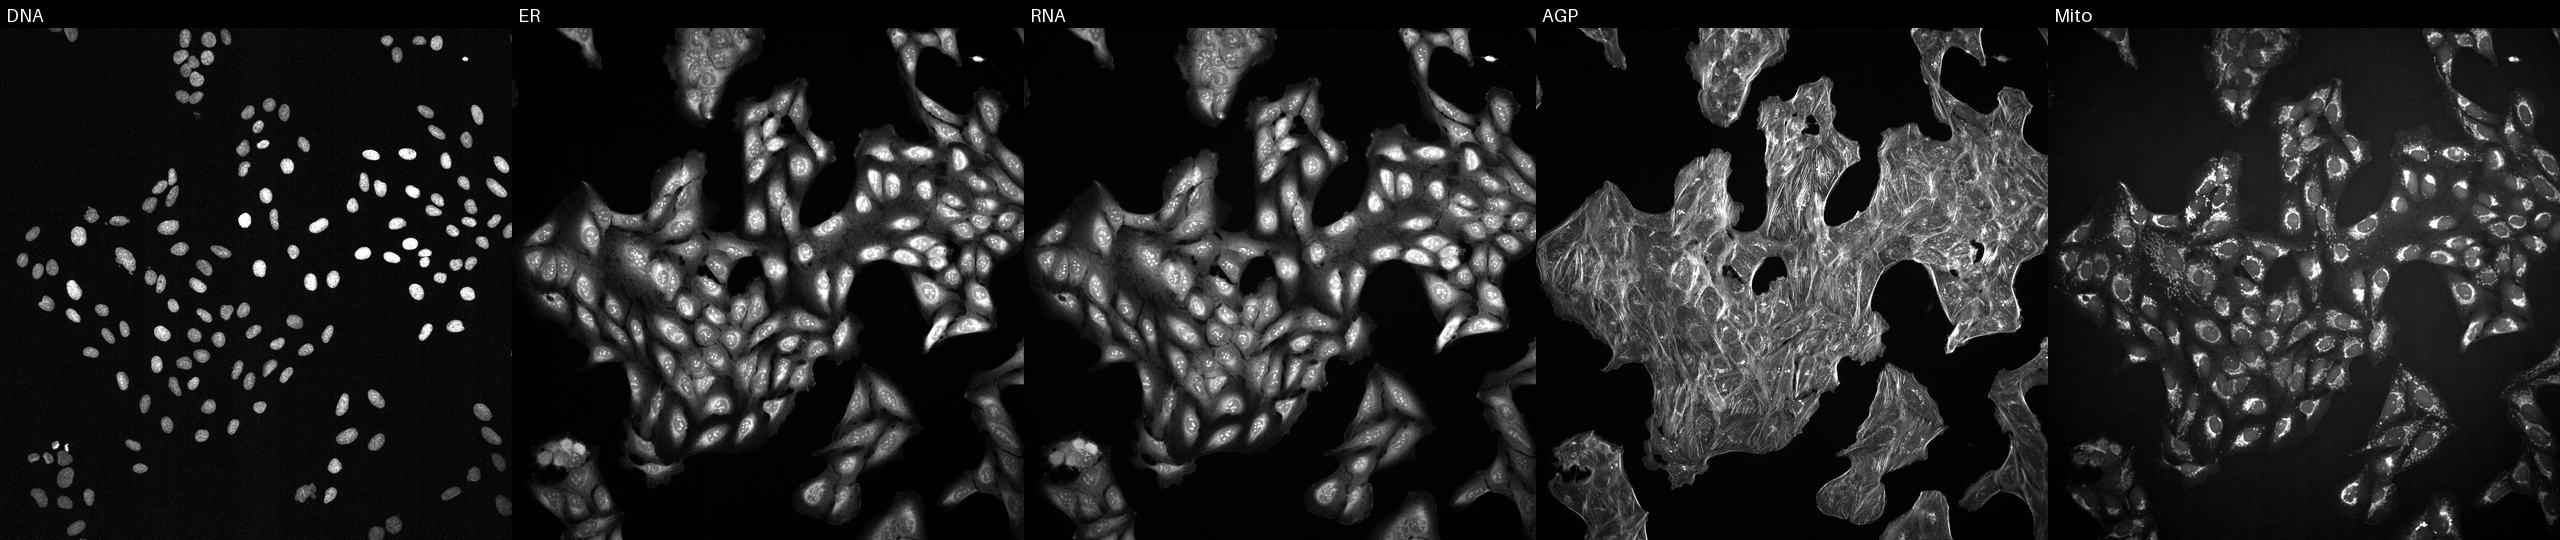
U2OS cells, Cell Painting assay, exposed to a small-molecule compound (InChIKey PKYKNPLSFOKASK-UHFFFAOYSA-N) (JUMP id JCP2022_069285). The five panels, left to right, show Hoechst 33342, concanavalin A, SYTO 14, phalloidin and WGA, MitoTracker. Each panel is percentile-stretched 16-bit fluorescence.